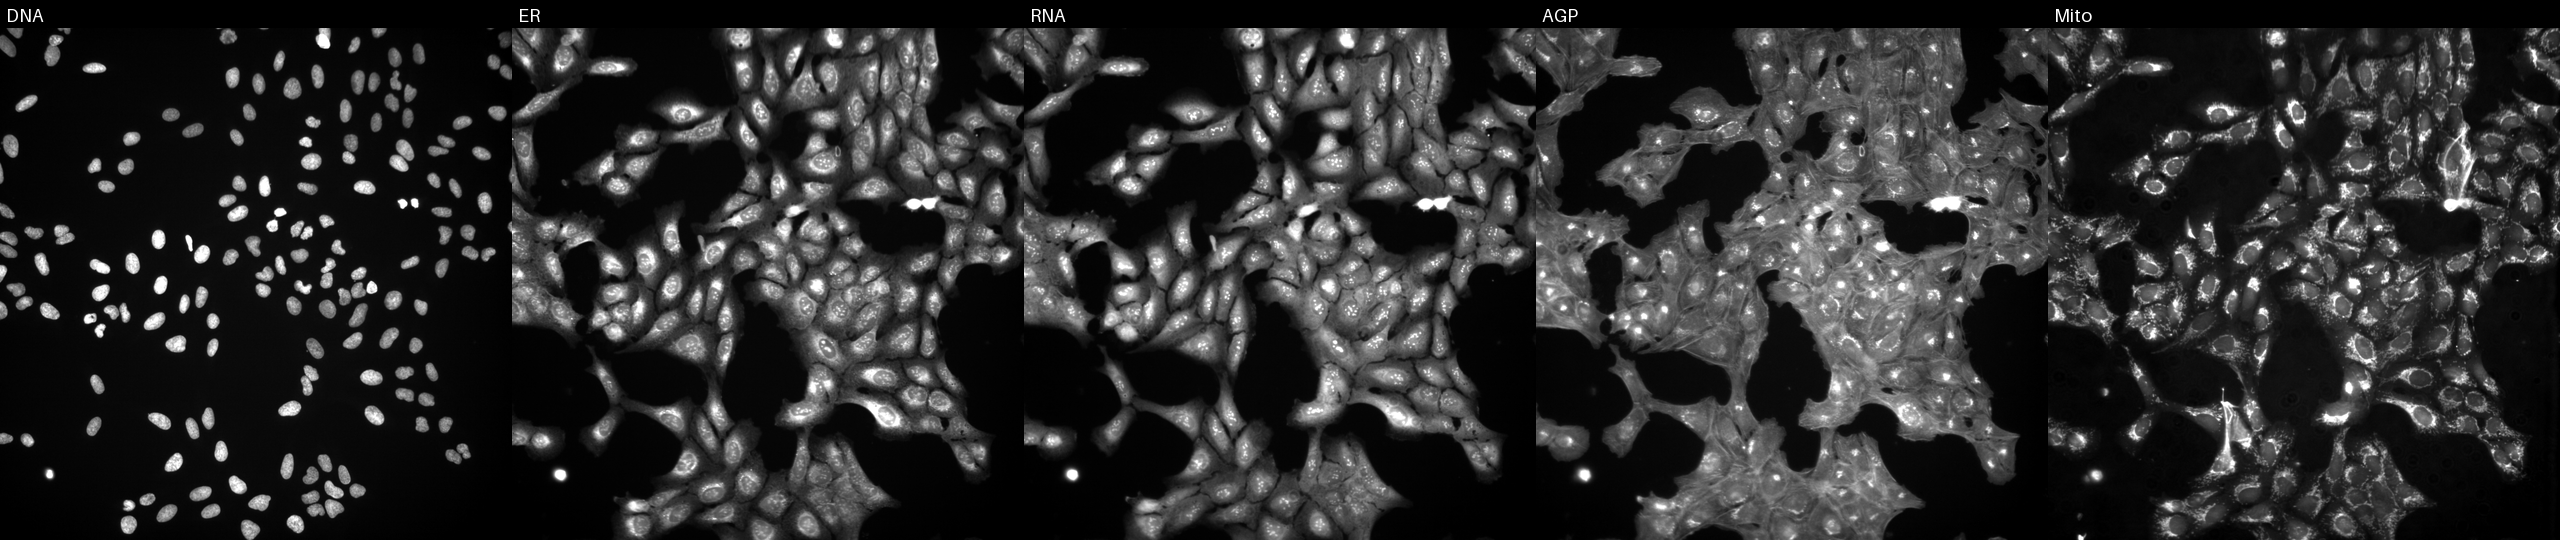
Channels (left→right): DNA (nuclei); ER (endoplasmic reticulum); RNA (nucleoli and cytoplasmic RNA); AGP (actin cytoskeleton, Golgi, and plasma membrane); Mito (mitochondria). U2OS osteosarcoma cells treated with DMSO vehicle only (negative control) (JUMP id JCP2022_033924). Cell Painting assay, JUMP-CP dataset.